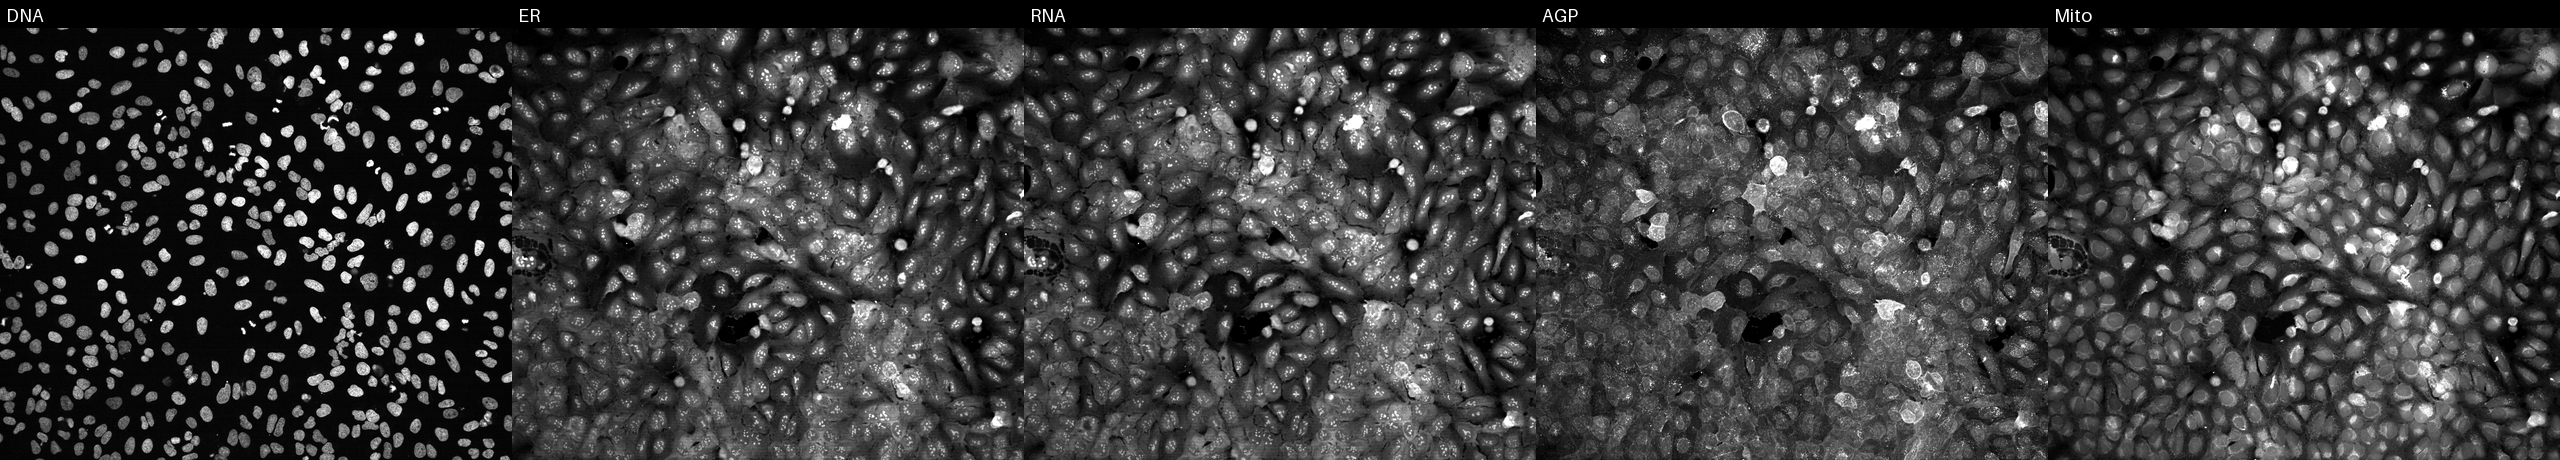
This image strip shows the five Cell Painting channels for a single field of U2OS cells following CRISPR knockout of COX6B1. From left to right: DNA, ER, RNA, AGP, and Mito.